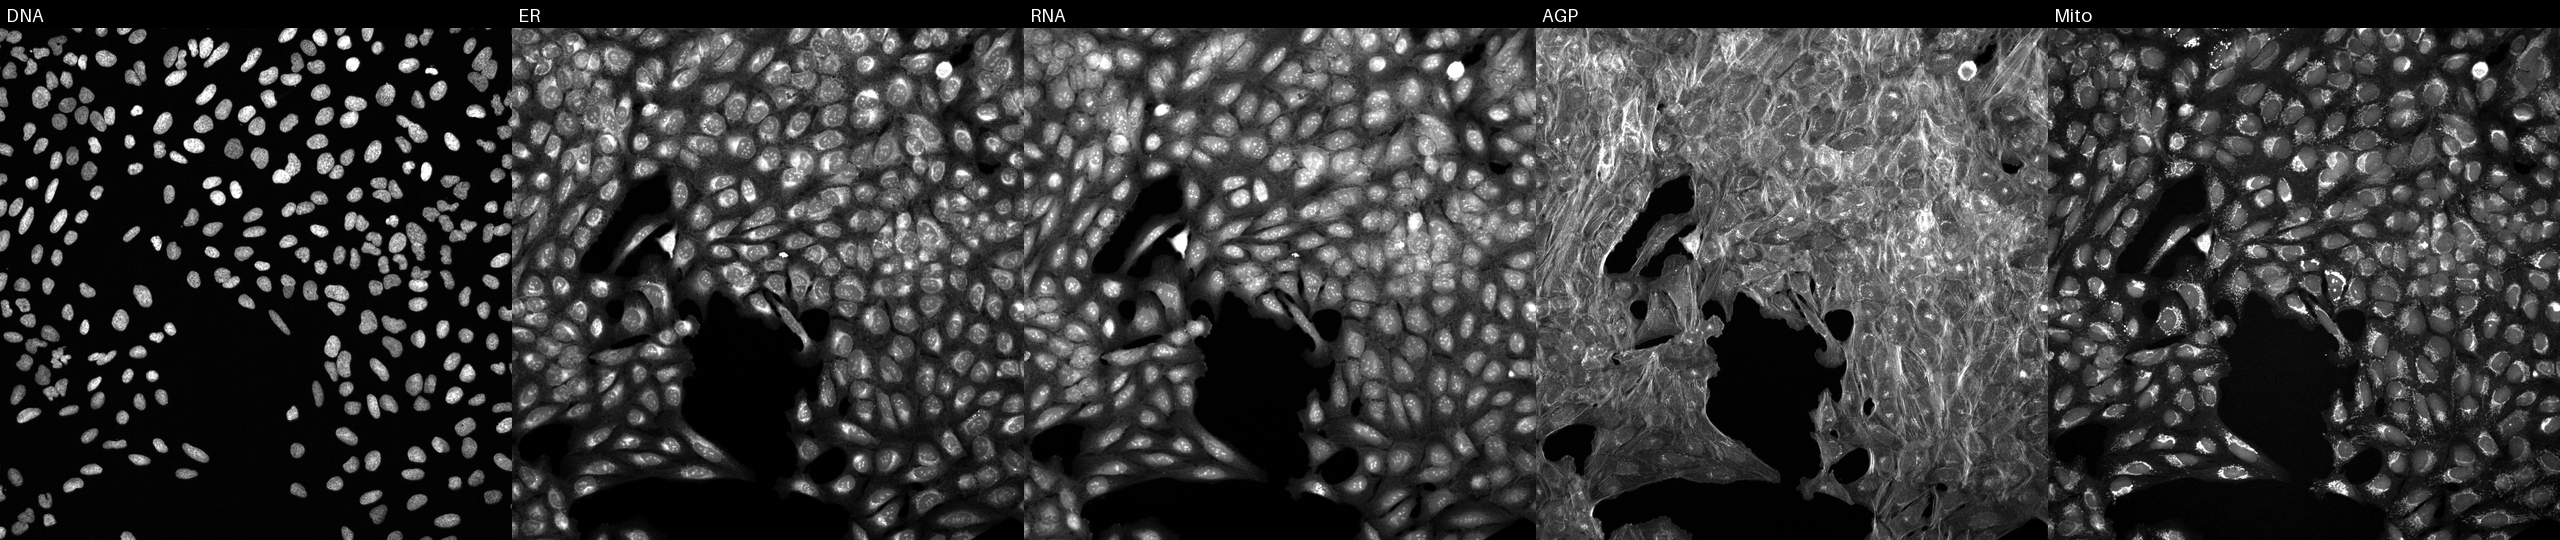
Five-channel Cell Painting image of U2OS cells treated with a small-molecule compound (InChIKey VGZSUPCWNCWDAN-UHFFFAOYSA-N) (JUMP id JCP2022_093901). Panels show, left to right, DNA, ER, RNA, AGP, and Mito. Source 6, plate 110000294901, well M08.